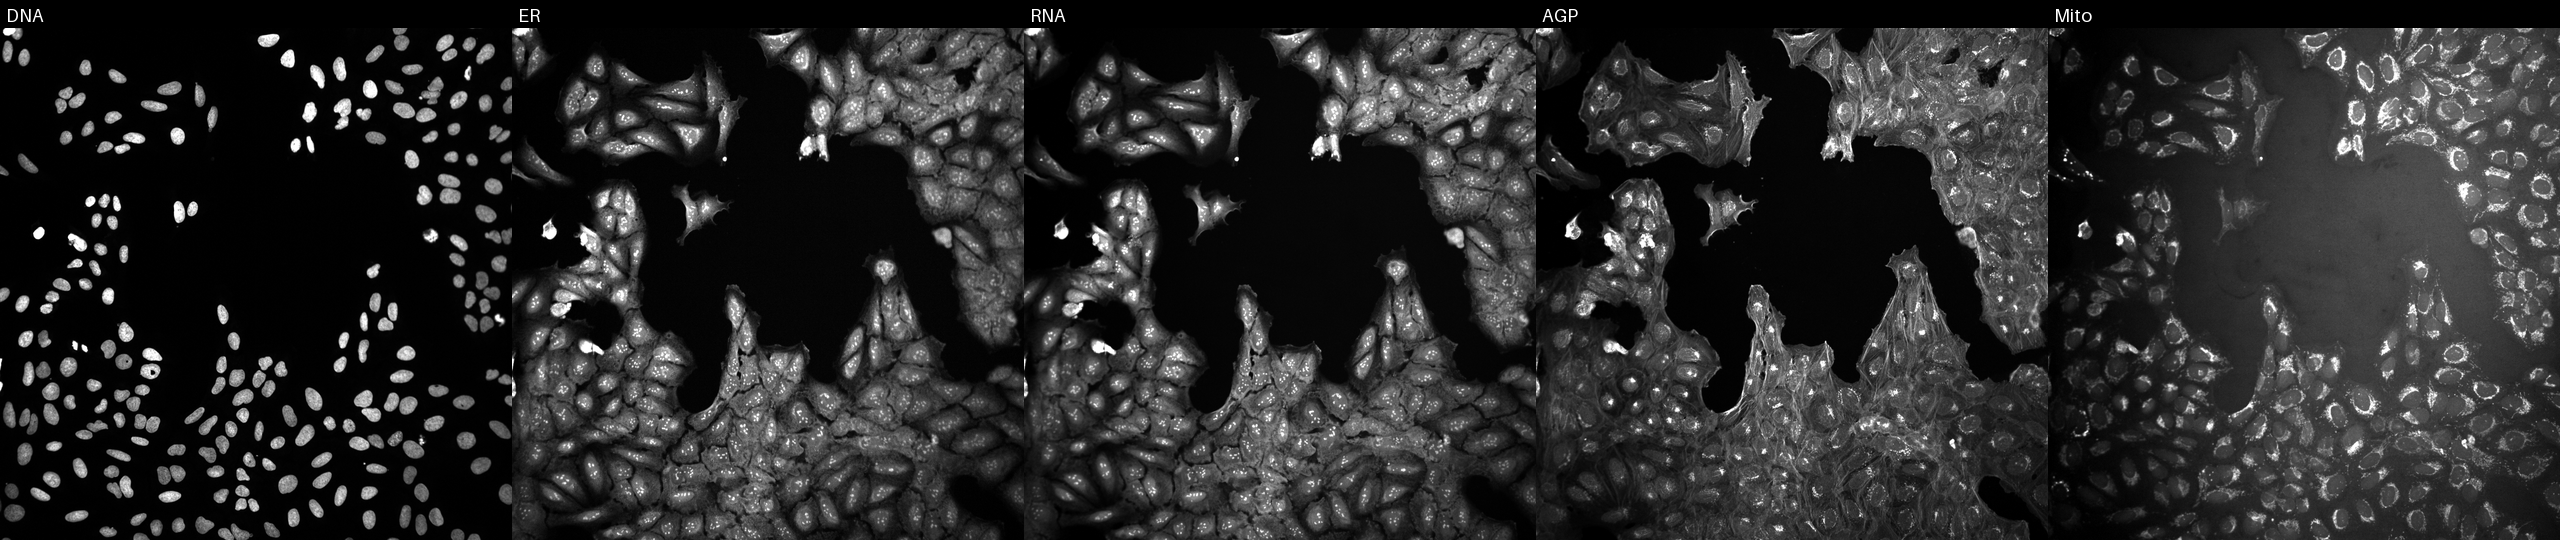
U2OS cells, Cell Painting assay, treated with DMSO vehicle only (negative control) (JUMP id JCP2022_033924). The five panels, left to right, show DNA (nuclei); ER (endoplasmic reticulum); RNA (nucleoli and cytoplasmic RNA); AGP (actin cytoskeleton, Golgi, and plasma membrane); Mito (mitochondria). Each panel is percentile-stretched 16-bit fluorescence.